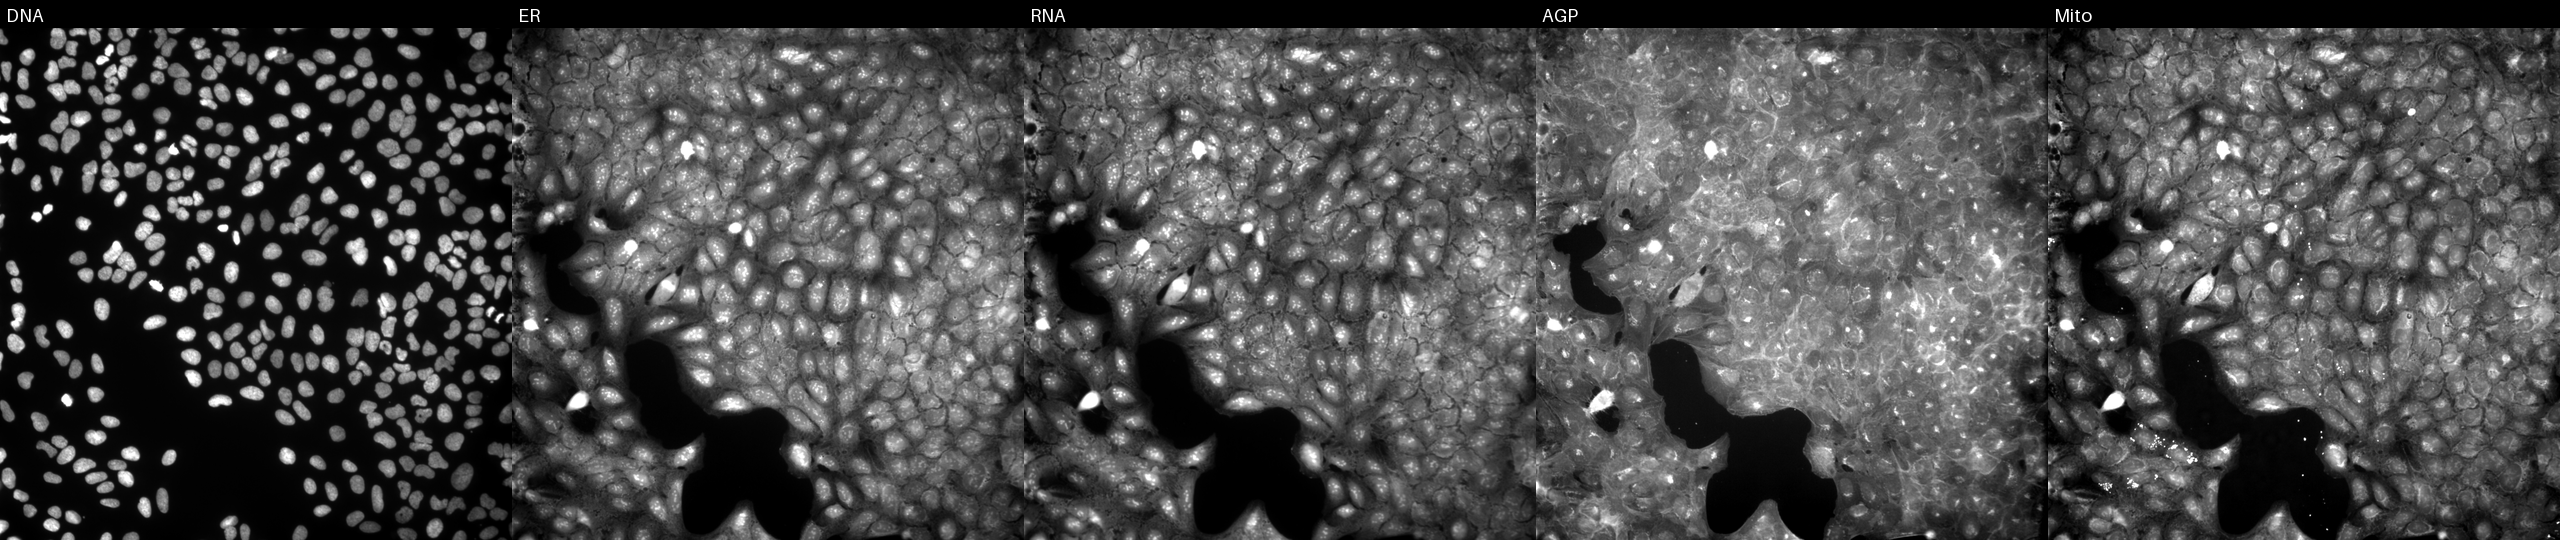
JUMP Cell Painting — COMPOUND plate. U2OS cells perturbed with a small-molecule compound (InChIKey JRQOWPJRZGLPCA-UHFFFAOYSA-N) (JUMP id JCP2022_041717). Panels show, left to right, DNA (nuclei); ER (endoplasmic reticulum); RNA (nucleoli and cytoplasmic RNA); AGP (actin cytoskeleton, Golgi, and plasma membrane); Mito (mitochondria).